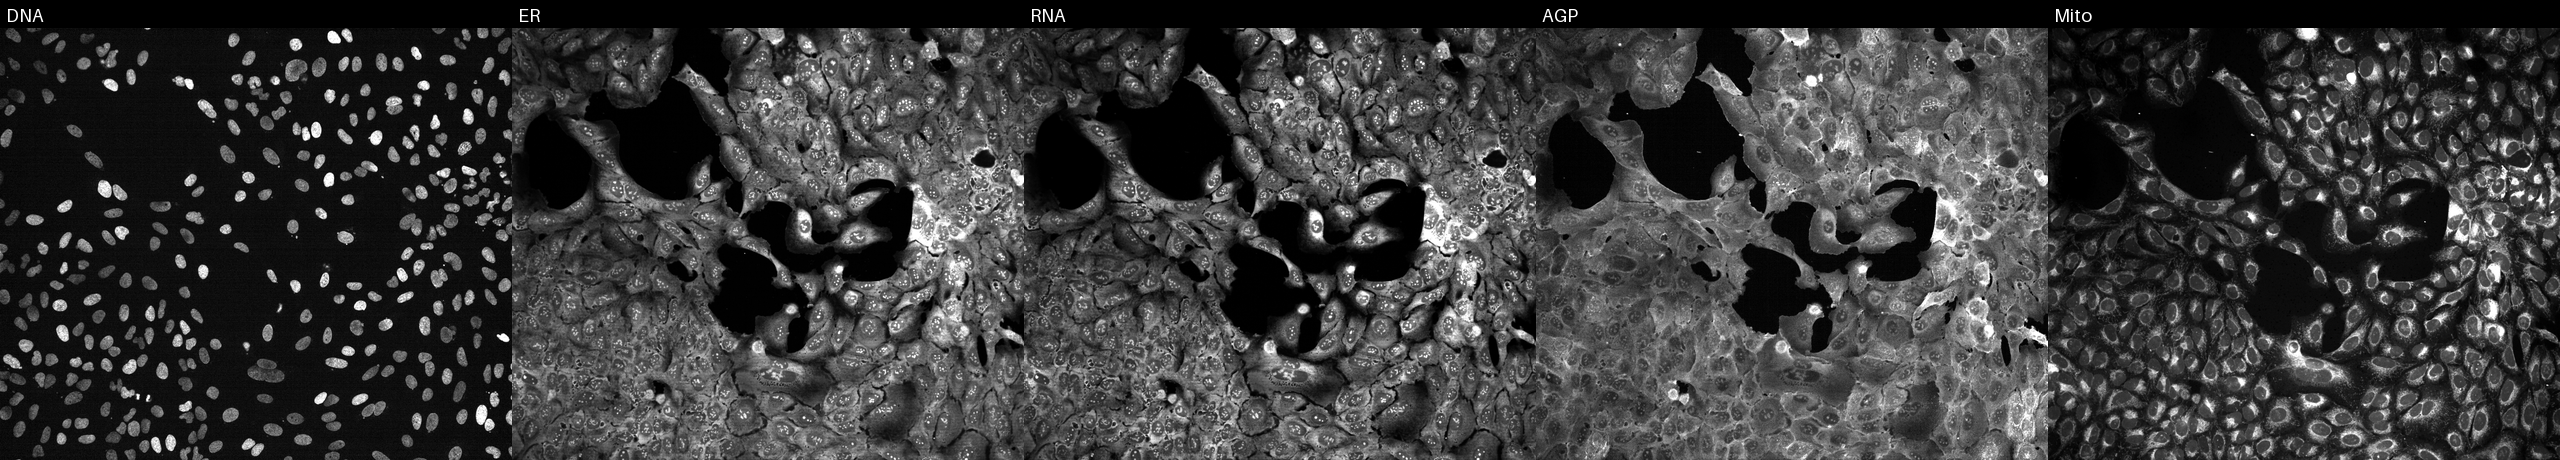
This image strip shows the five Cell Painting channels for a single field of U2OS cells with MOGS knocked out by CRISPR (JUMP id JCP2022_804241). Panels show, left to right, DNA, ER, RNA, AGP, and Mito.